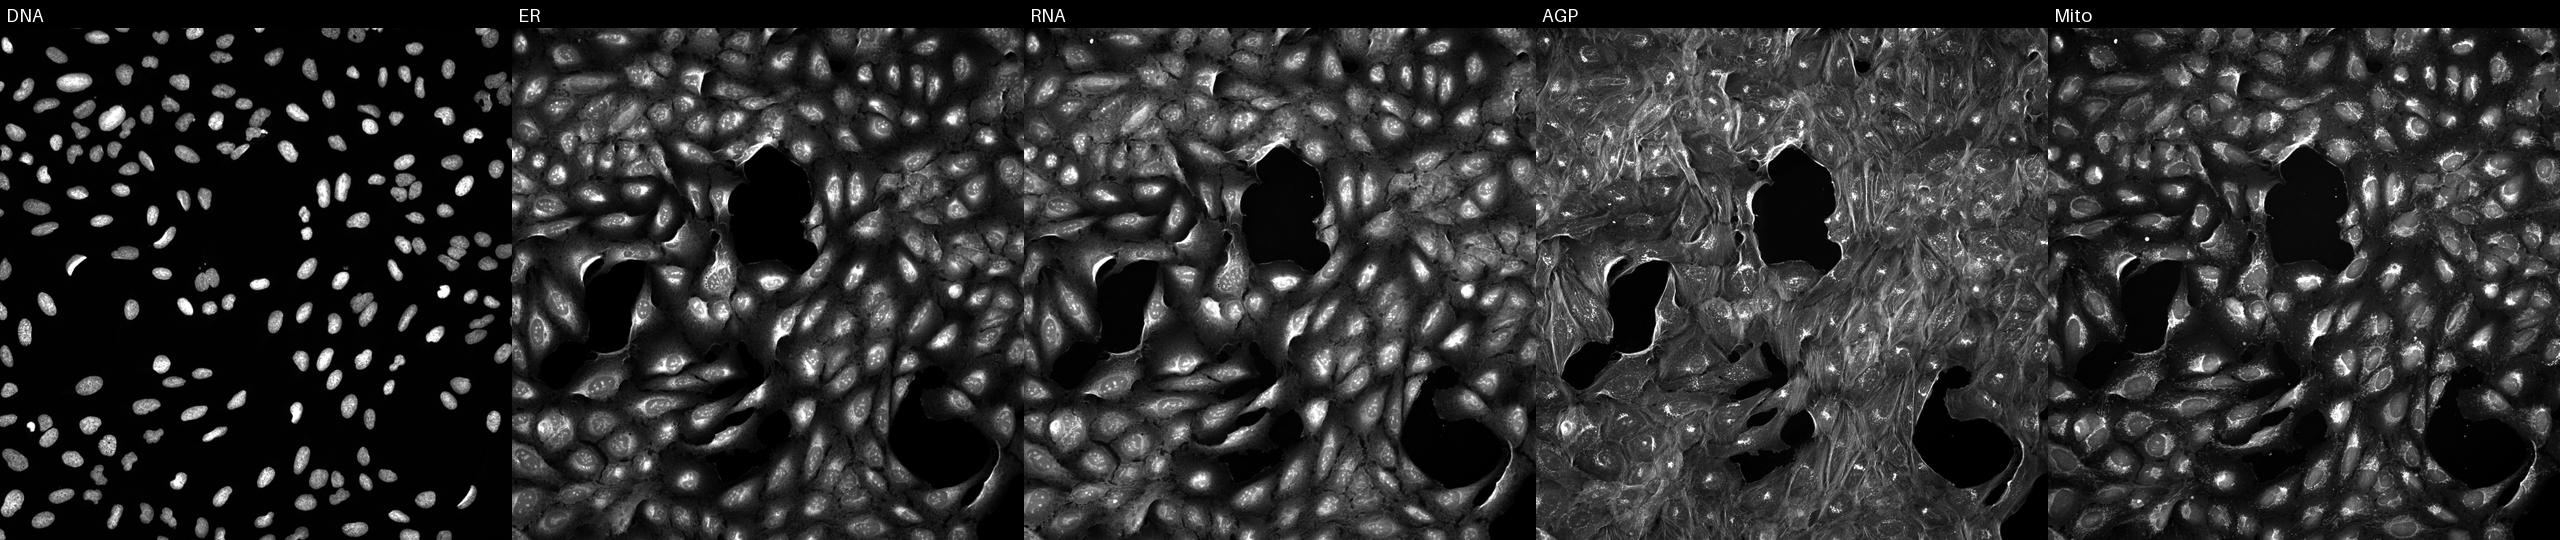
This image strip shows the five Cell Painting channels for a single field of U2OS cells perturbed with a small-molecule compound [SMILES: CCOC(=O)C(Cc1ccccc1)NC(=O)c1cc(Cl)c(OCCN2CCN(C)CC2)c(Cl)c1O]. Panels show, left to right, Hoechst 33342, concanavalin A, SYTO 14, phalloidin and WGA, MitoTracker. Source 5, plate ACPJUM032, well L05.